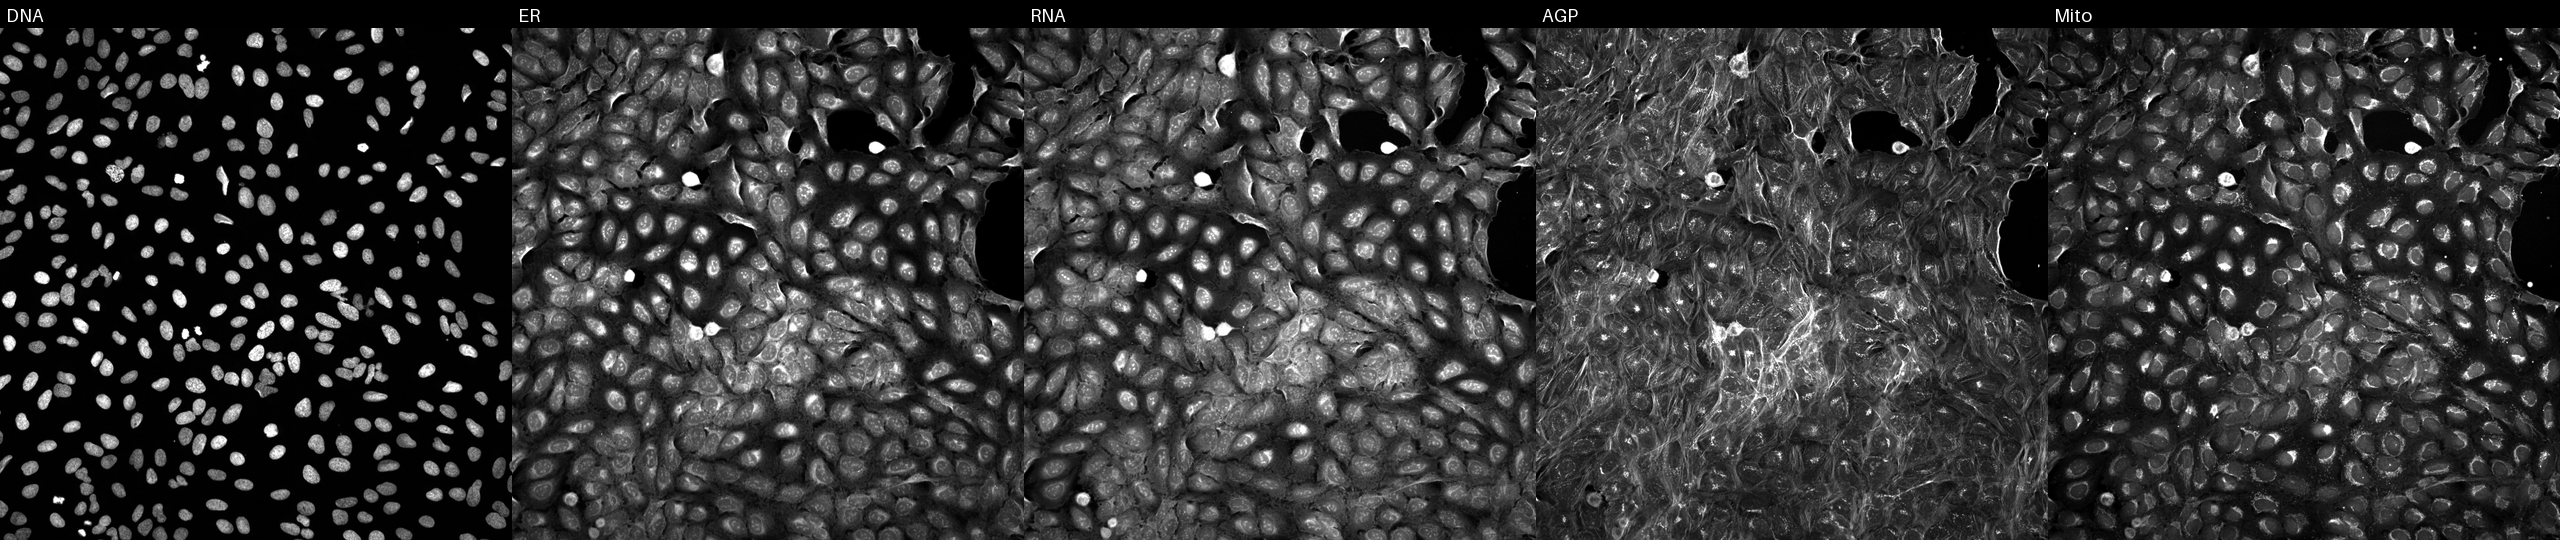
U2OS cells, Cell Painting assay, treated with a small-molecule compound (JUMP id JCP2022_112828). The five panels, left to right, show Hoechst 33342, concanavalin A, SYTO 14, phalloidin and WGA, MitoTracker. Each panel is percentile-stretched 16-bit fluorescence.